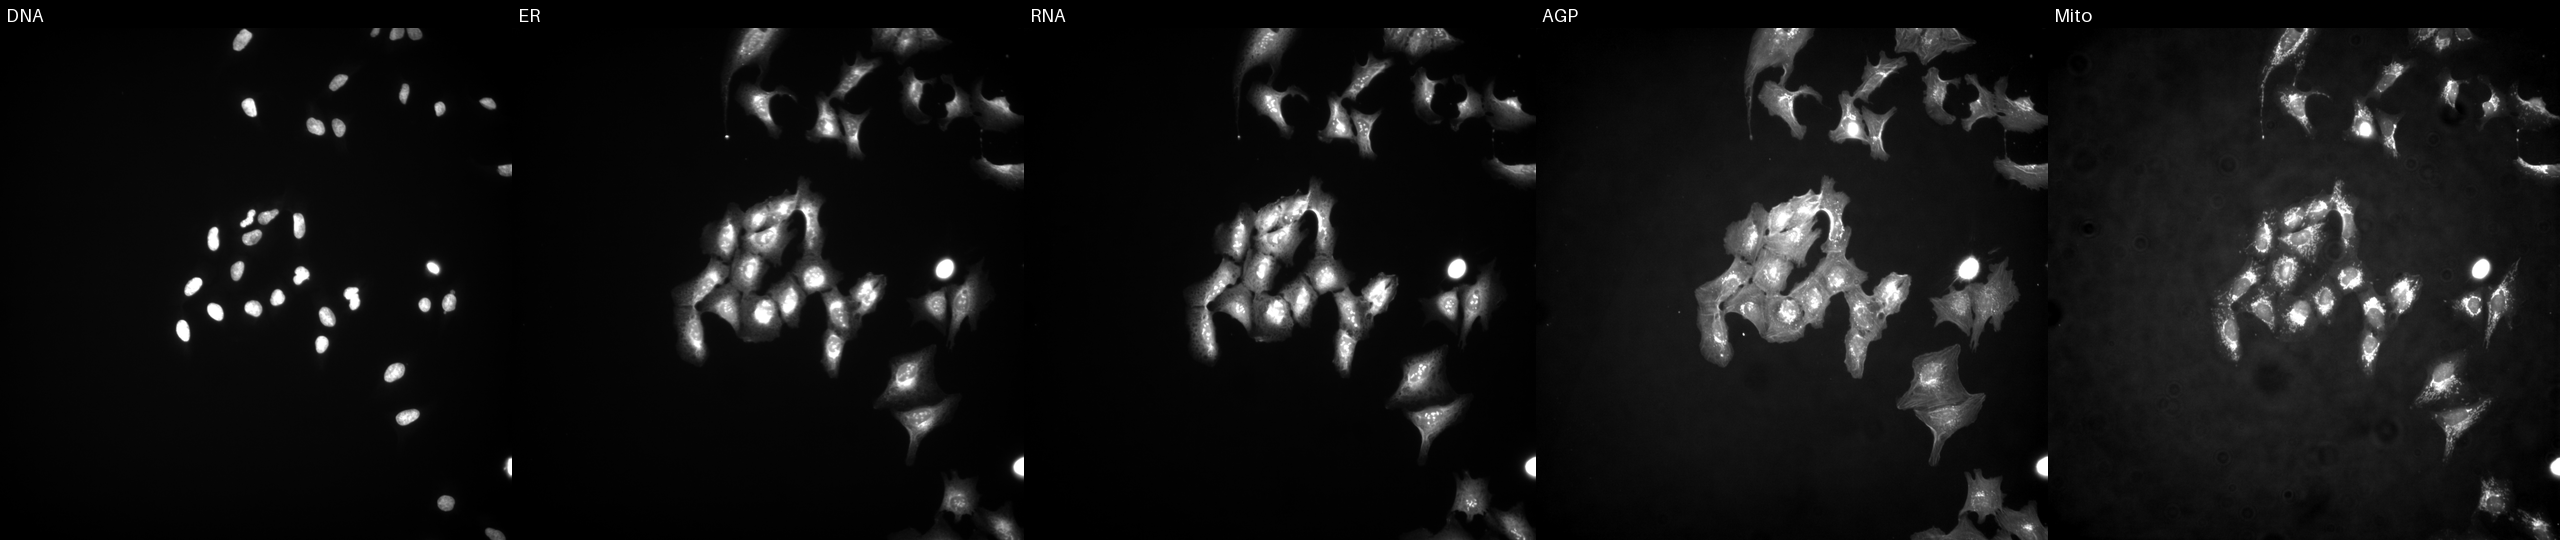
Five-channel Cell Painting image of U2OS cells transduced with an ORF construct for SH3GL1. Panels show, left to right, Hoechst 33342, concanavalin A, SYTO 14, phalloidin and WGA, MitoTracker.